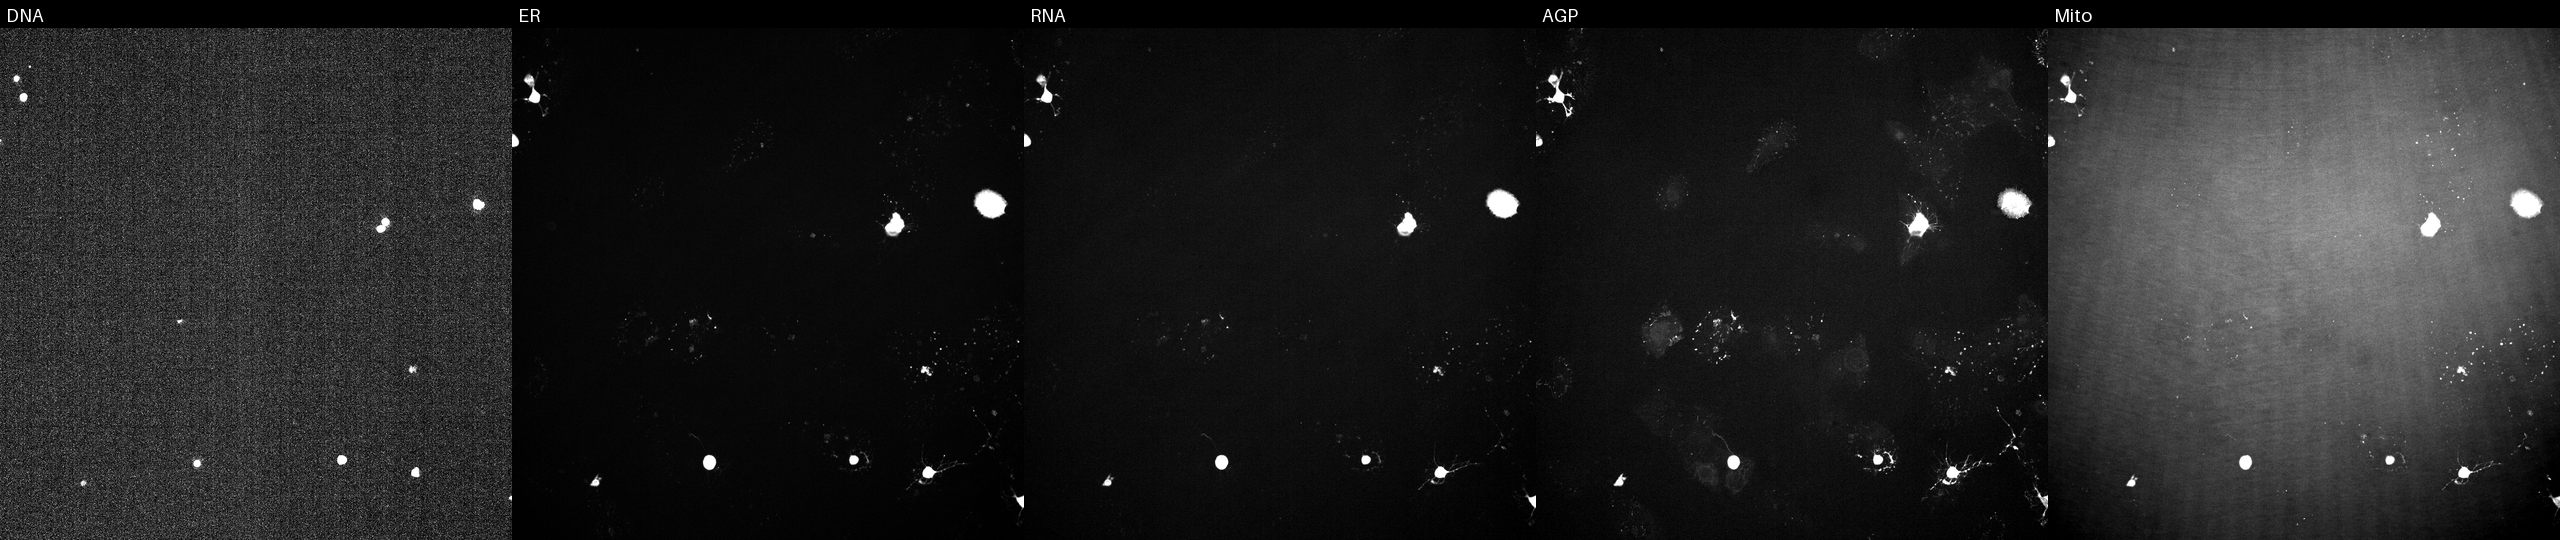
Channels (left→right): Hoechst 33342, concanavalin A, SYTO 14, phalloidin and WGA, MitoTracker. U2OS osteosarcoma cells perturbed with a small-molecule compound (JUMP id JCP2022_033914). Cell Painting assay, JUMP-CP dataset.